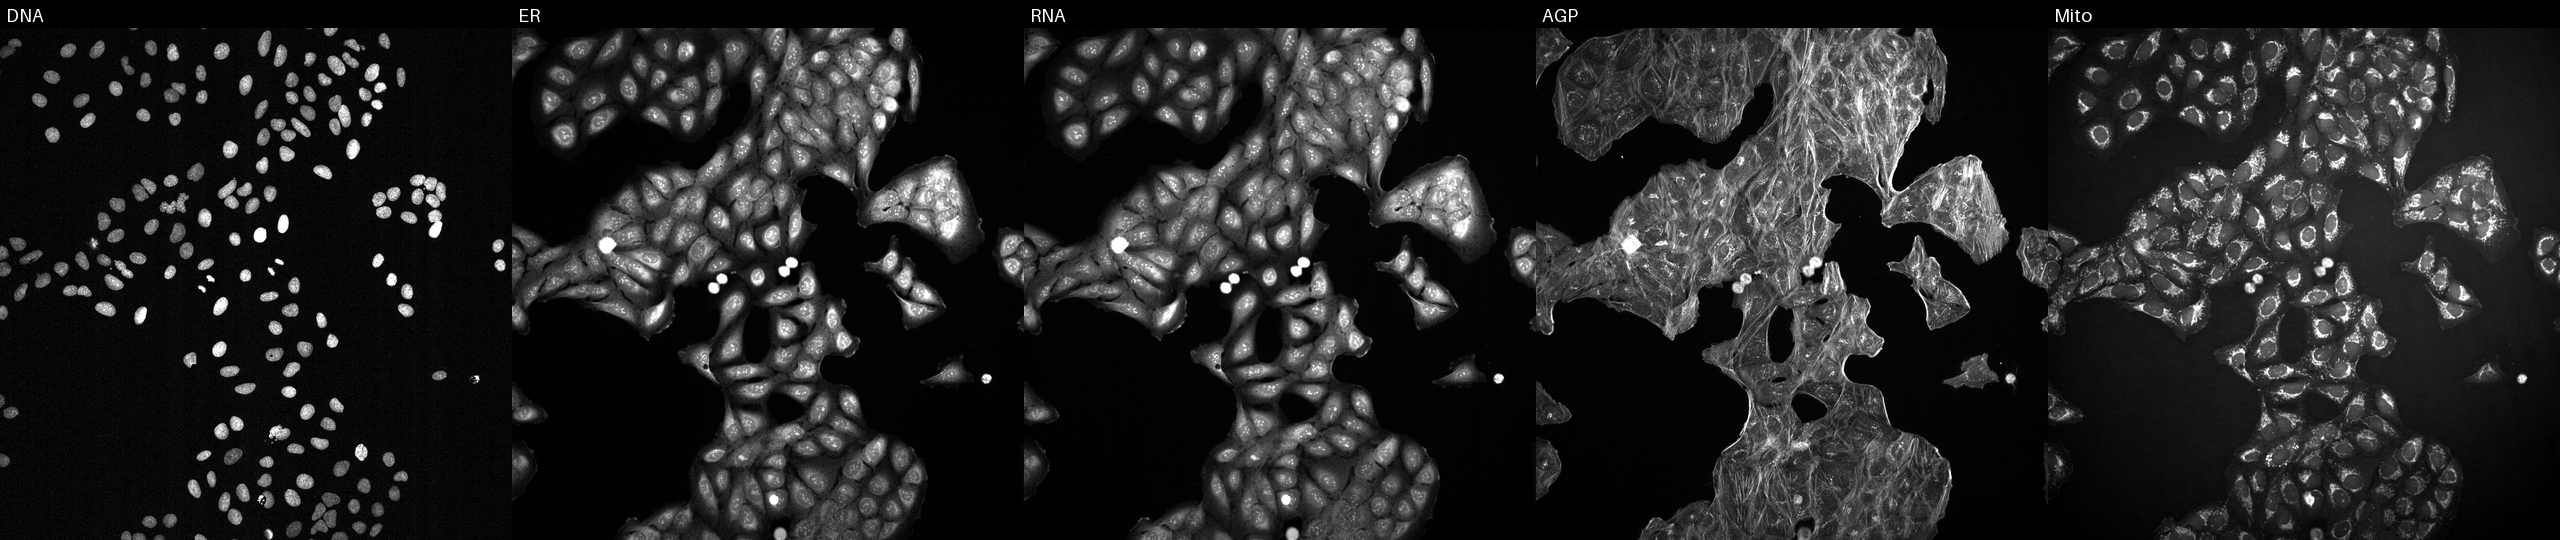
From left to right: Hoechst 33342, concanavalin A, SYTO 14, phalloidin and WGA, MitoTracker. U2OS osteosarcoma cells treated with a small-molecule compound (InChIKey QESQGTFWEQMCMH-UHFFFAOYSA-N) (JUMP id JCP2022_072945). Cell Painting assay, JUMP-CP dataset.